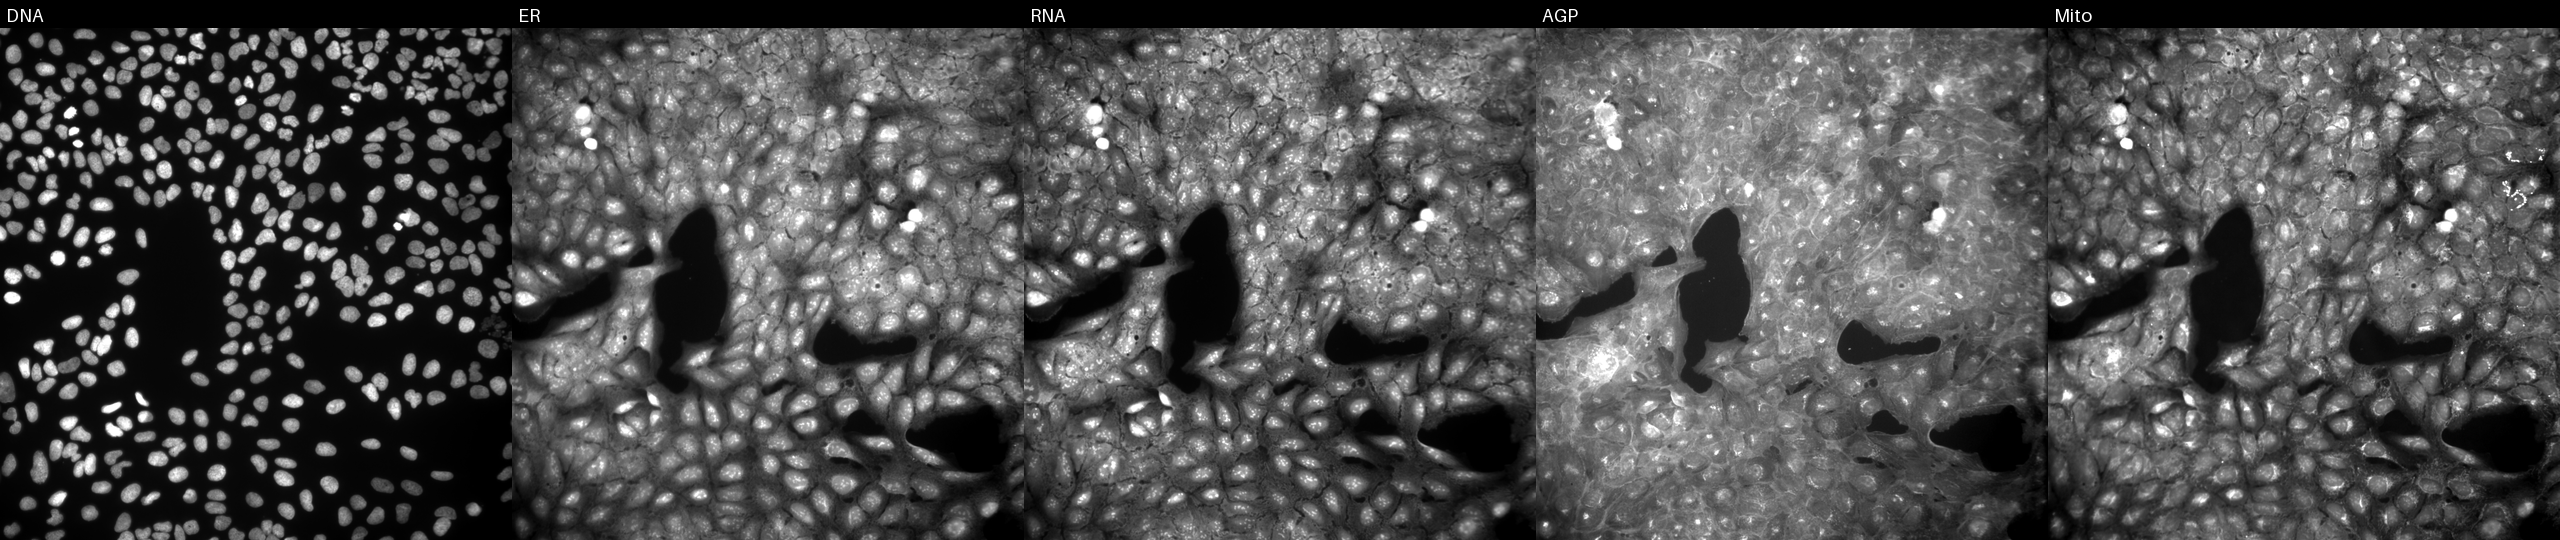
This image strip shows the five Cell Painting channels for a single field of U2OS cells treated with a small-molecule compound. The five panels, left to right, show DNA, ER, RNA, AGP, and Mito. Source 9, plate GR00003381, well G41.